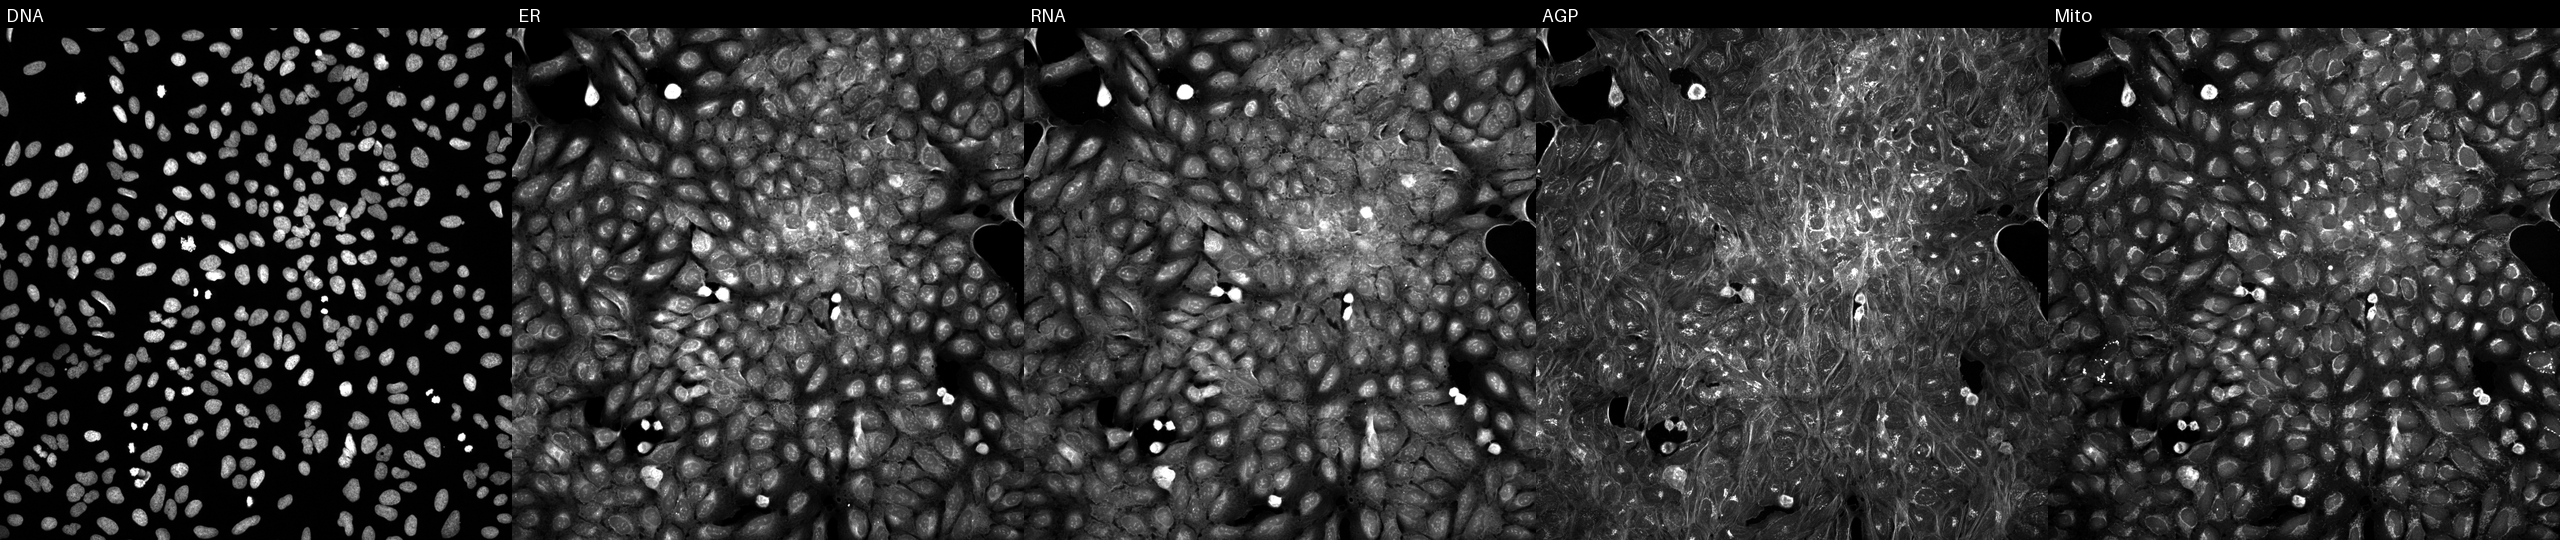
This image strip shows the five Cell Painting channels for a single field of U2OS cells treated with a small-molecule compound (InChIKey KRKNYBCHXYNGOX-UHFFFAOYSA-N) [SMILES: O=C(O)CC(O)(CC(=O)O)C(=O)O]. Channels (left→right): DNA, ER, RNA, AGP, and Mito. Source 5, plate ACPJUM032, well L12.